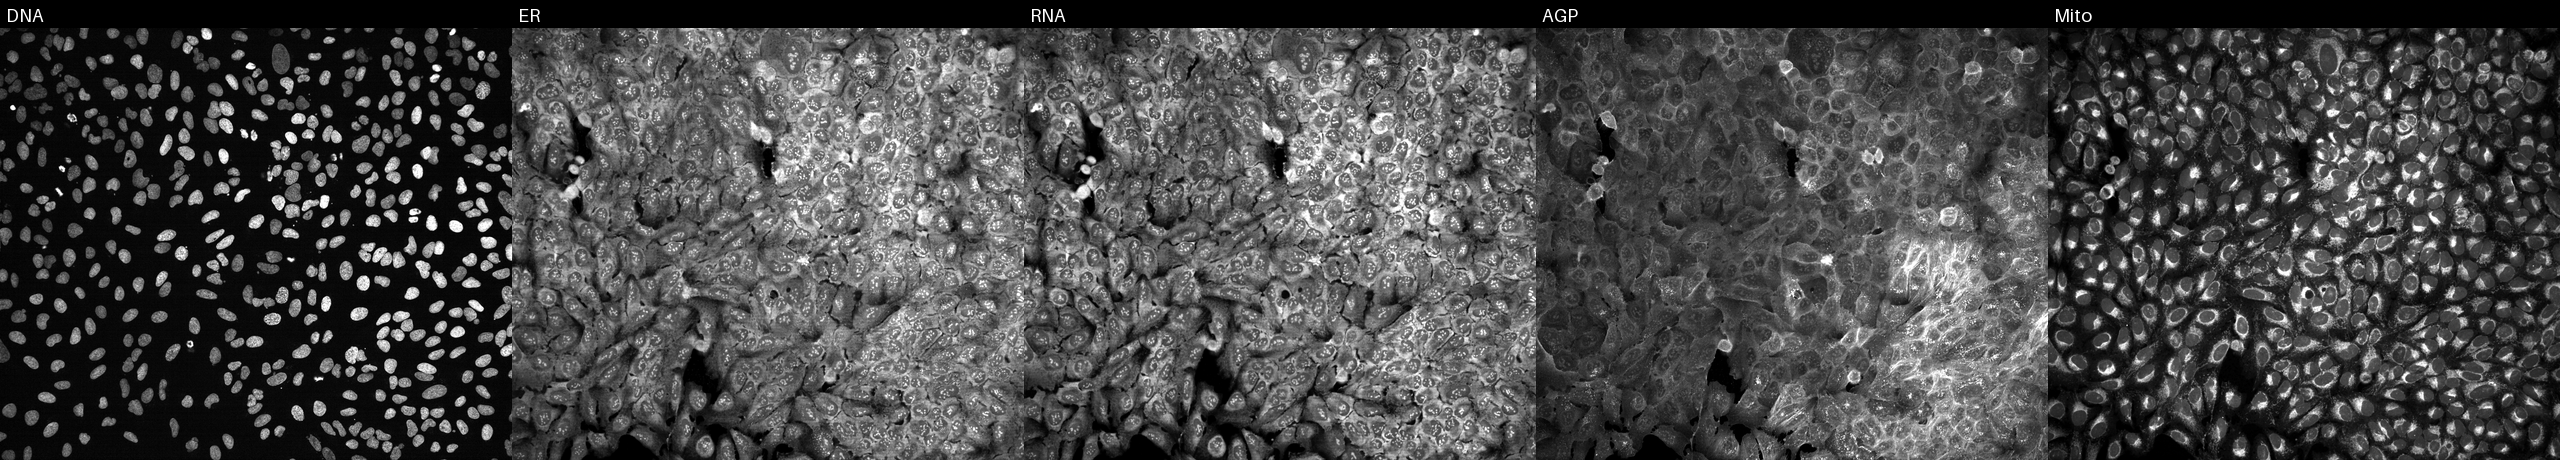
This image strip shows the five Cell Painting channels for a single field of U2OS cells with MMP14 knocked out by CRISPR (JUMP id JCP2022_804213). Panels show, left to right, DNA (nuclei); ER (endoplasmic reticulum); RNA (nucleoli and cytoplasmic RNA); AGP (actin cytoskeleton, Golgi, and plasma membrane); Mito (mitochondria). Source 13, plate CP-CC9-R6-19, well J07.